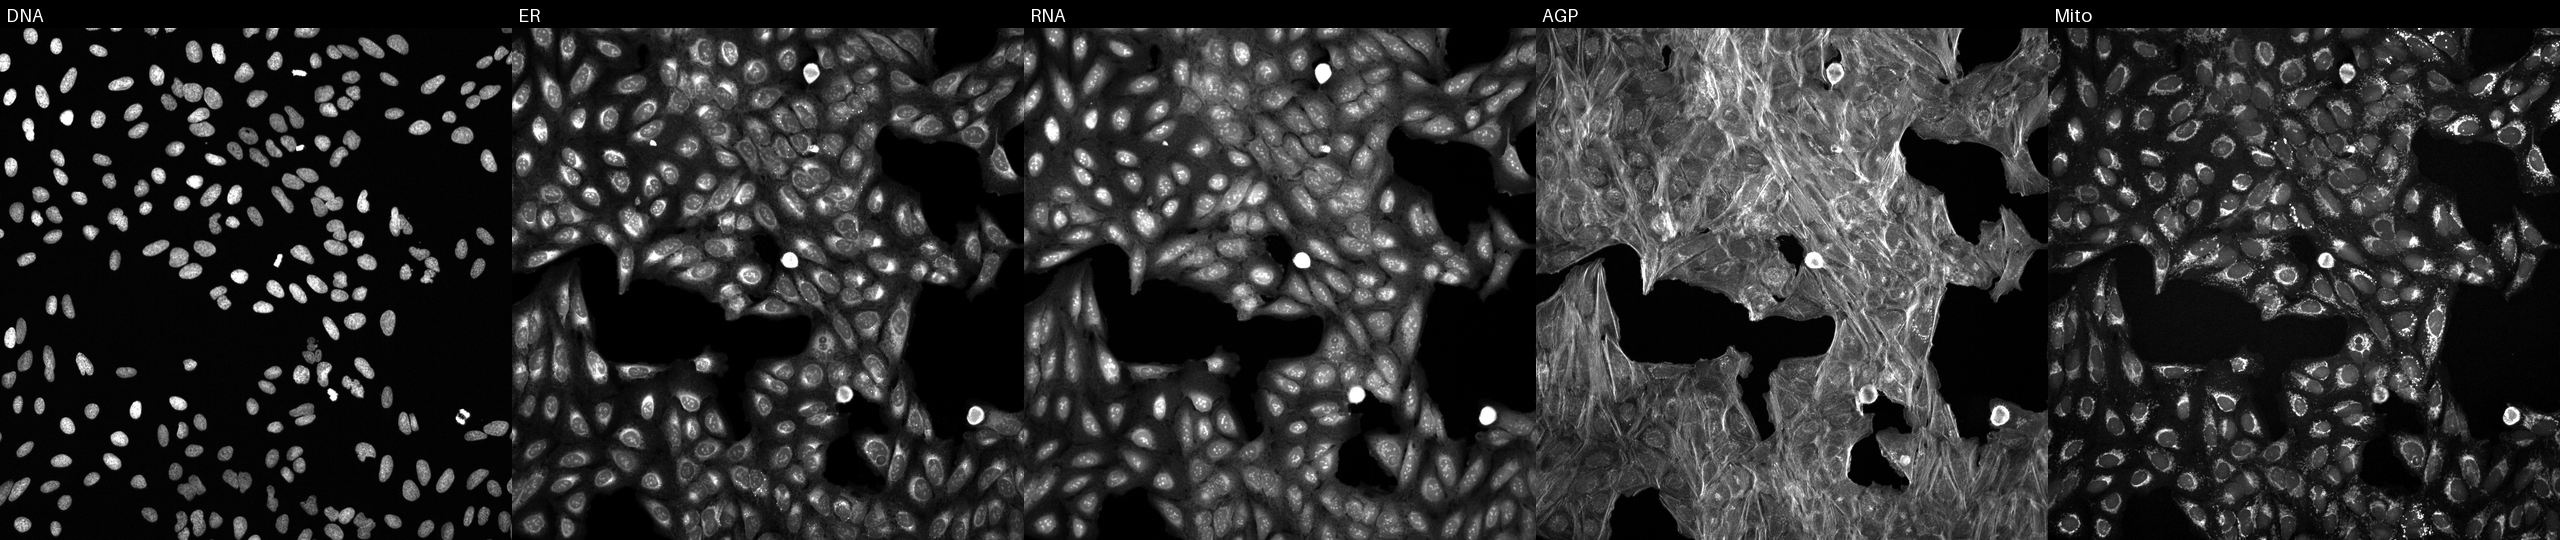
Channels (left→right): DNA, ER, RNA, AGP, and Mito. U2OS osteosarcoma cells treated with DMSO vehicle only (negative control) (JUMP id JCP2022_033924). Cell Painting assay, JUMP-CP dataset.